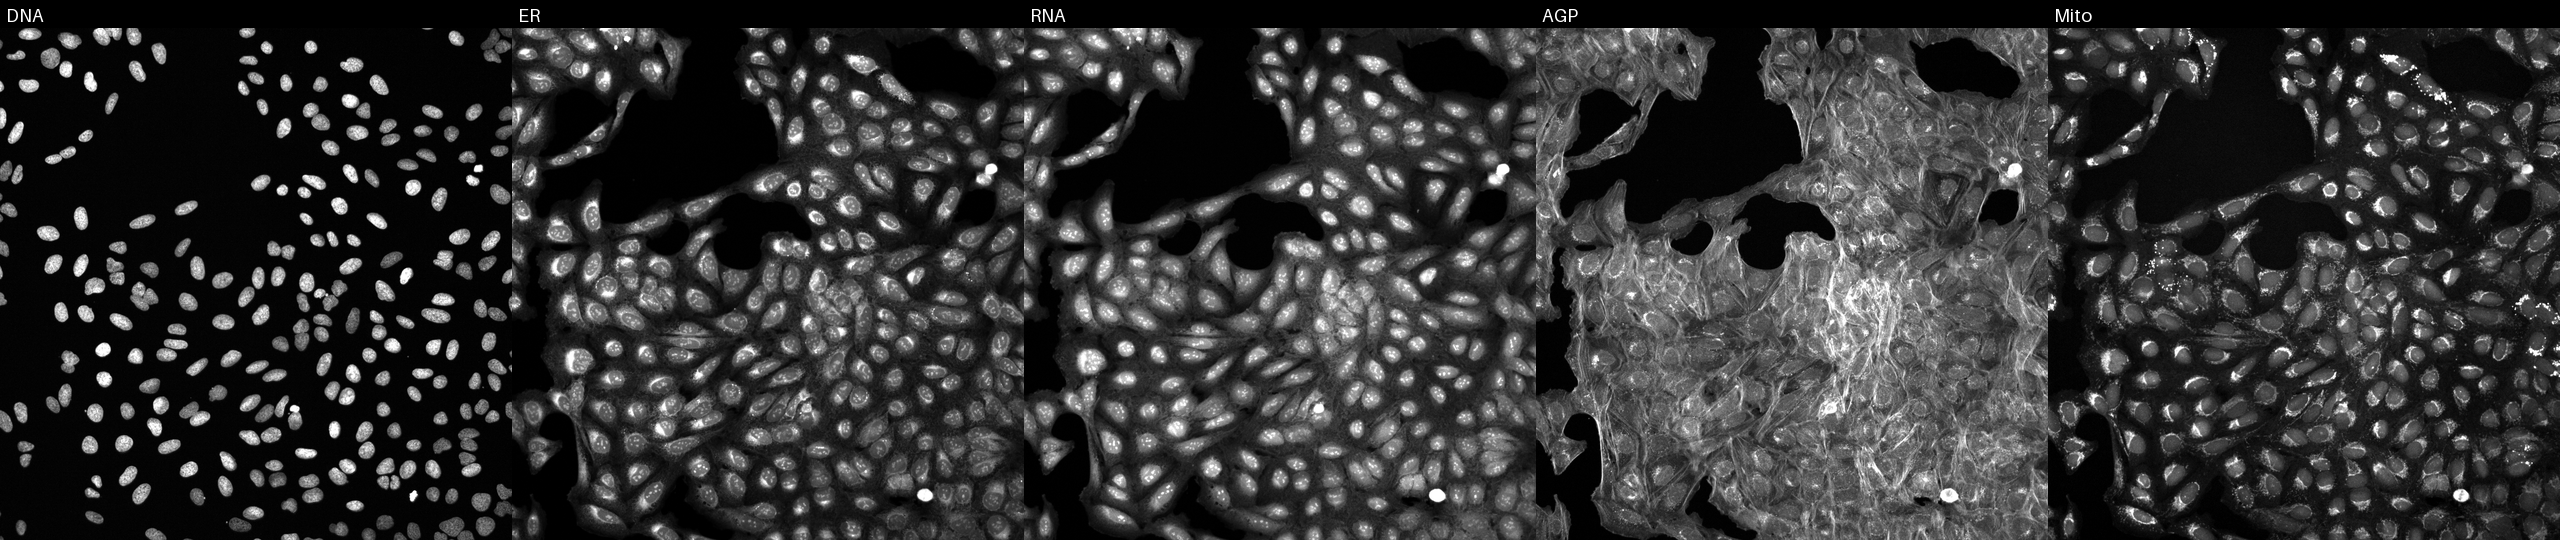
Channels (left→right): DNA (nuclei); ER (endoplasmic reticulum); RNA (nucleoli and cytoplasmic RNA); AGP (actin cytoskeleton, Golgi, and plasma membrane); Mito (mitochondria). U2OS osteosarcoma cells perturbed with a small-molecule compound [SMILES: Oc1ccc(C(O)O)[nH]1] (JUMP id JCP2022_027911). Cell Painting assay, JUMP-CP dataset.